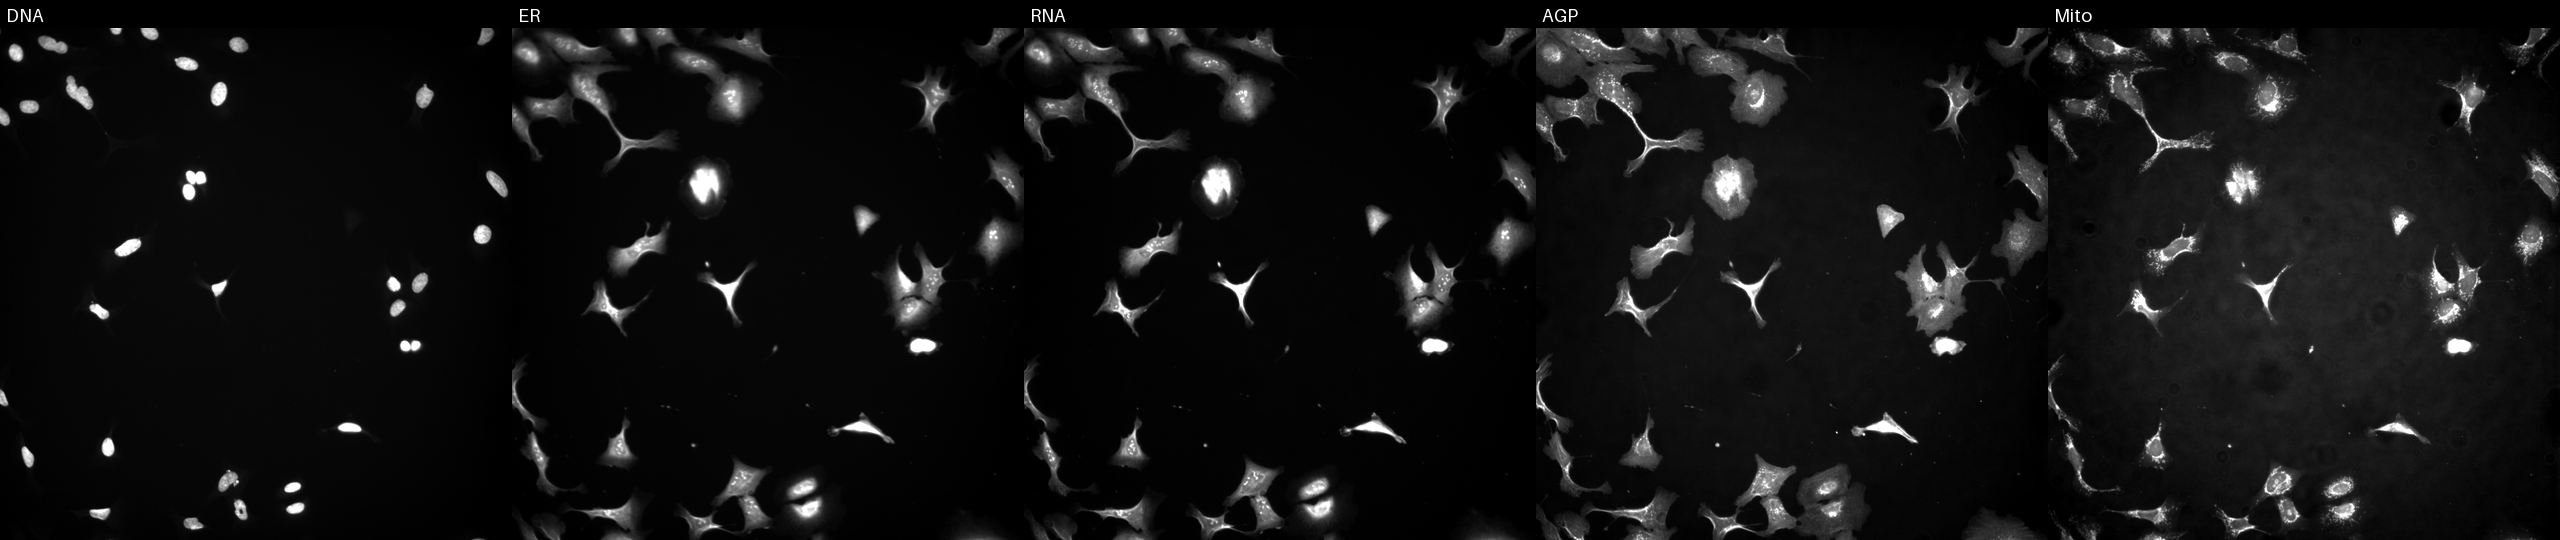
JUMP Cell Painting — ORF plate. U2OS cells overexpressing HMG20B via ORF transduction. From left to right: DNA, ER, RNA, AGP, and Mito.